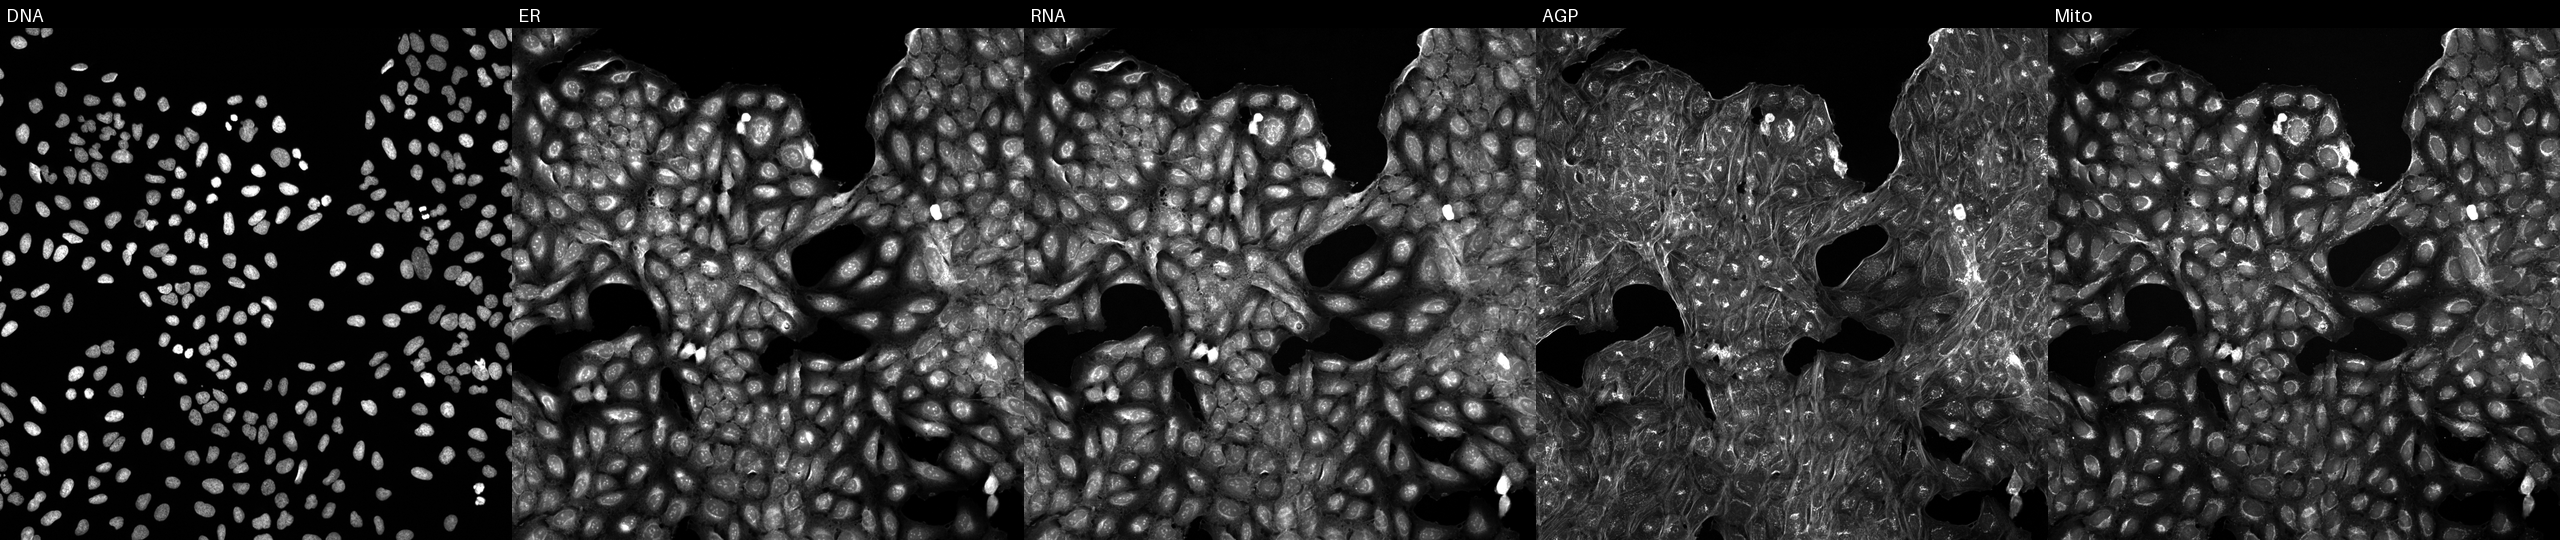
U2OS cells, Cell Painting assay, treated with a small-molecule compound. Channels (left→right): DNA, ER, RNA, AGP, and Mito. Each panel is percentile-stretched 16-bit fluorescence.